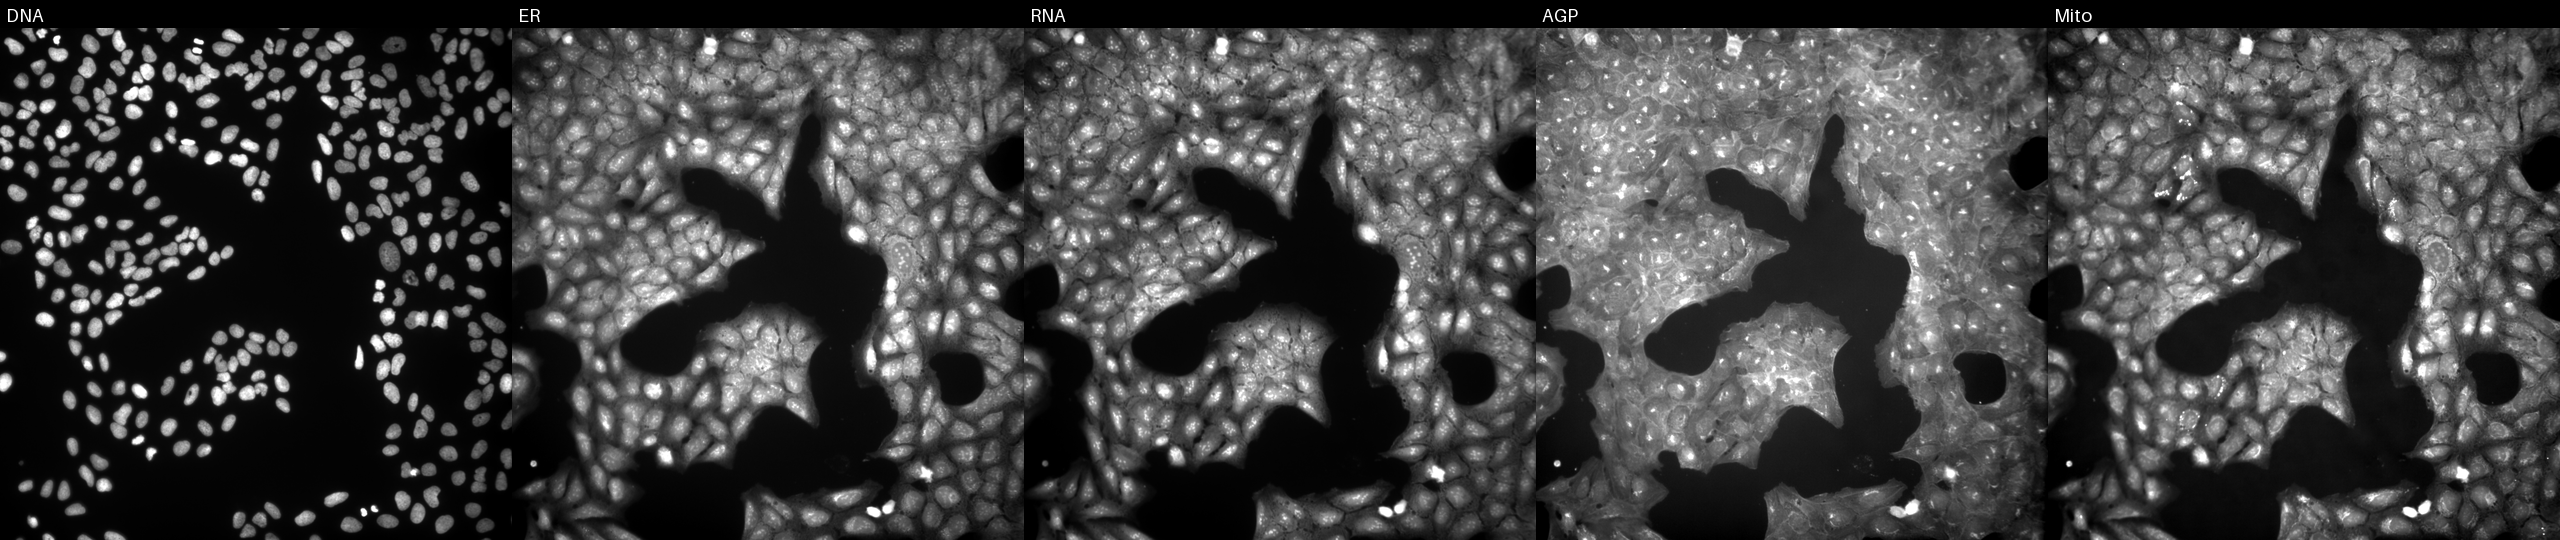
Five-channel Cell Painting image of U2OS cells treated with a small-molecule compound. The five panels, left to right, show Hoechst 33342, concanavalin A, SYTO 14, phalloidin and WGA, MitoTracker.